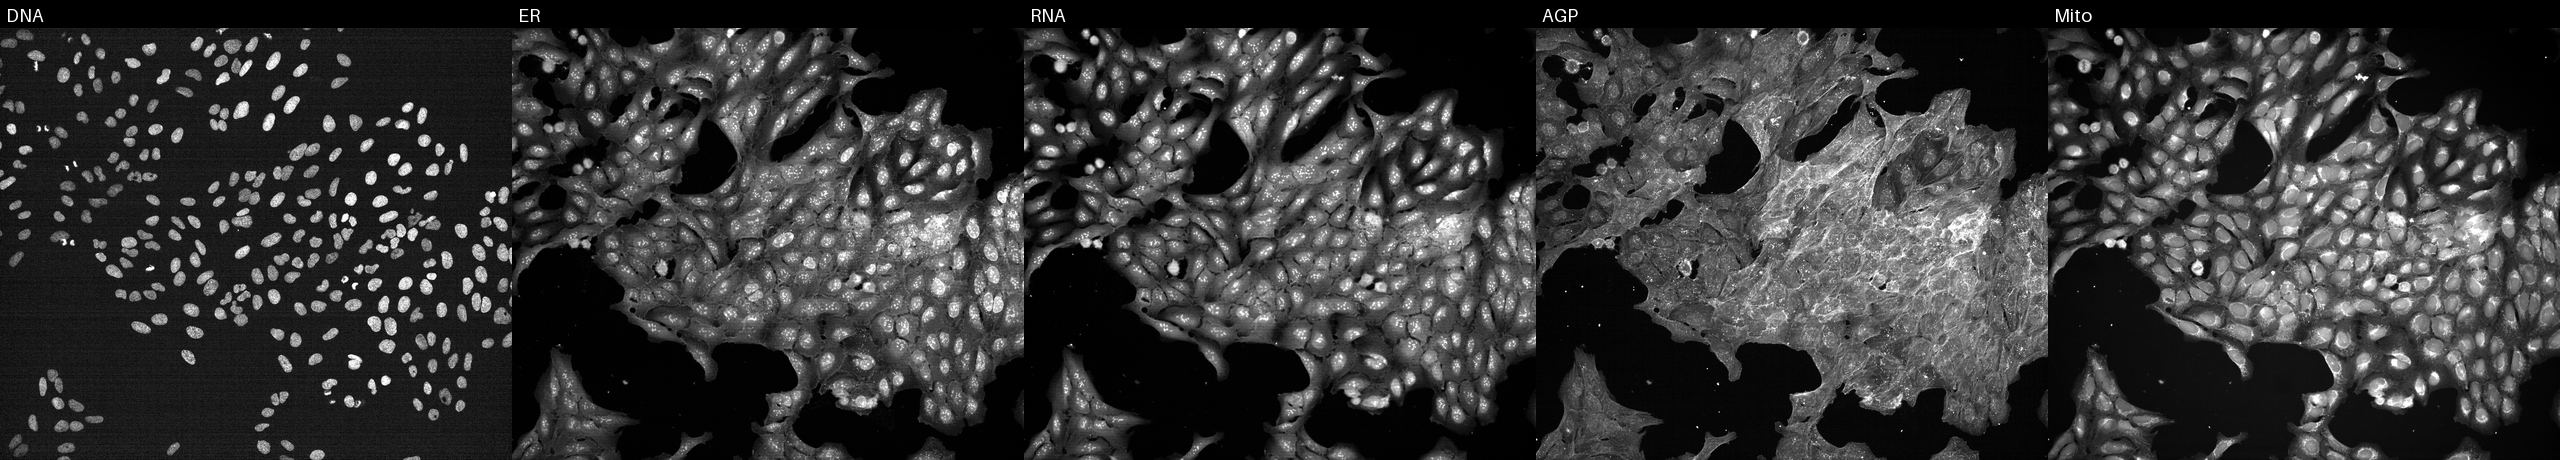
JUMP Cell Painting — TARGET2 plate. U2OS cells exposed to a small-molecule compound (InChIKey DTGLZDAWLRGWQN-UHFFFAOYSA-N) [SMILES: CC(=O)Oc1cc2c(s1)CCN(C(C(=O)C1CC1)c1ccccc1F)C2]. The five panels, left to right, show Hoechst 33342, concanavalin A, SYTO 14, phalloidin and WGA, MitoTracker.